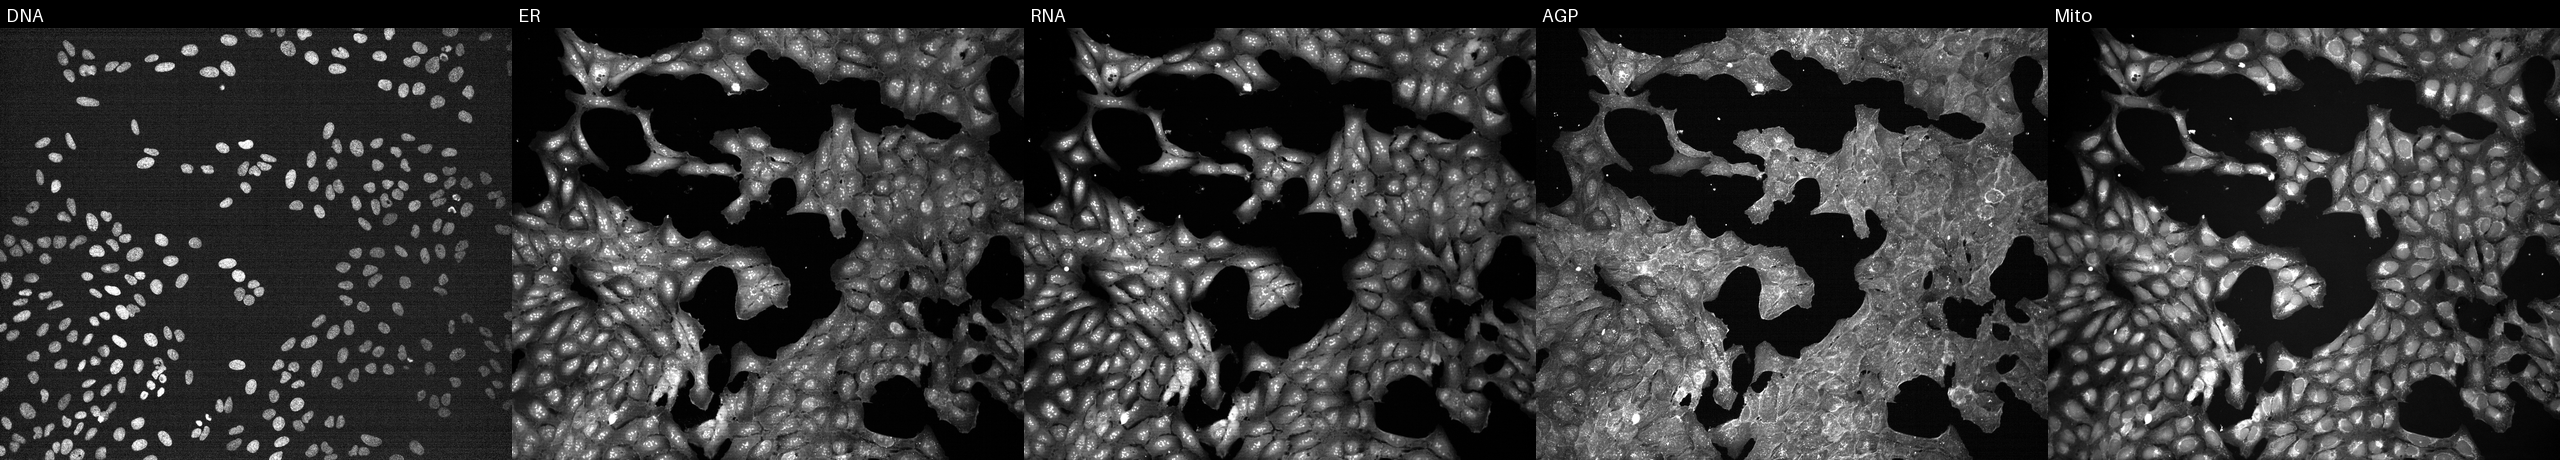
High-content fluorescence microscopy (Cell Painting). Cell line: U2OS. Perturbation: perturbed with a small-molecule compound (InChIKey XNOPRXBHLZRZKH-UHFFFAOYSA-N). Panels show, left to right, DNA (nuclei); ER (endoplasmic reticulum); RNA (nucleoli and cytoplasmic RNA); AGP (actin cytoskeleton, Golgi, and plasma membrane); Mito (mitochondria).